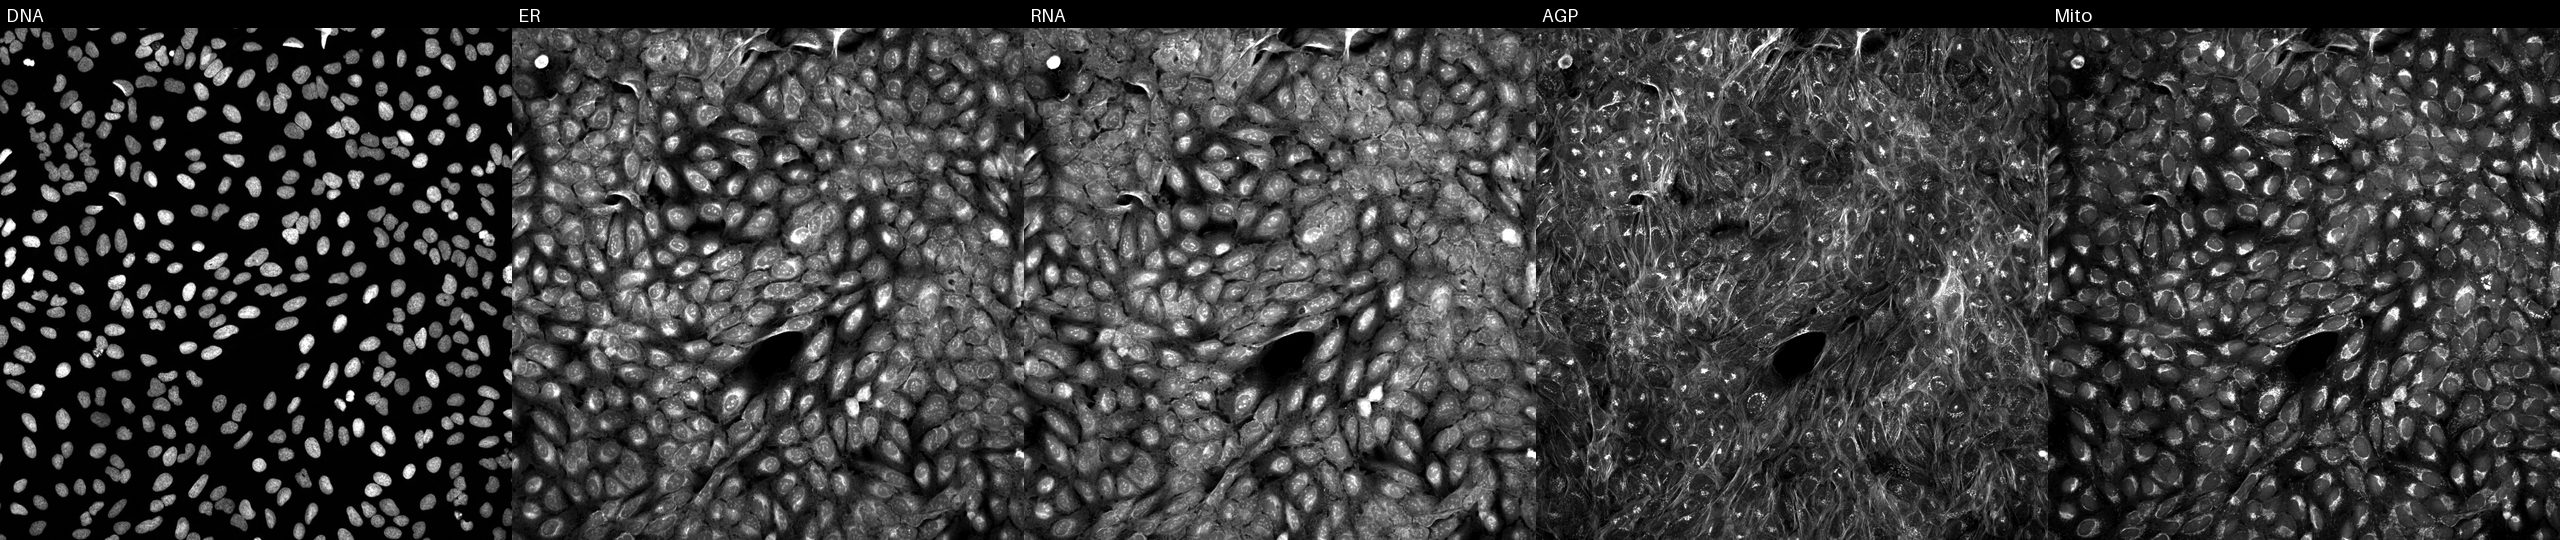
JUMP Cell Painting — TARGET2 plate. U2OS cells exposed to a small-molecule compound [SMILES: CC(C)(N)C(=O)NC(COCc1ccccc1)C(=O)N1CCC2(CC1)CN(S(C)(=O)=O)c1ccccc12] (JUMP id JCP2022_090205). Panels show, left to right, DNA (nuclei); ER (endoplasmic reticulum); RNA (nucleoli and cytoplasmic RNA); AGP (actin cytoskeleton, Golgi, and plasma membrane); Mito (mitochondria). Source 5, plate ACPJUM051, well D24.